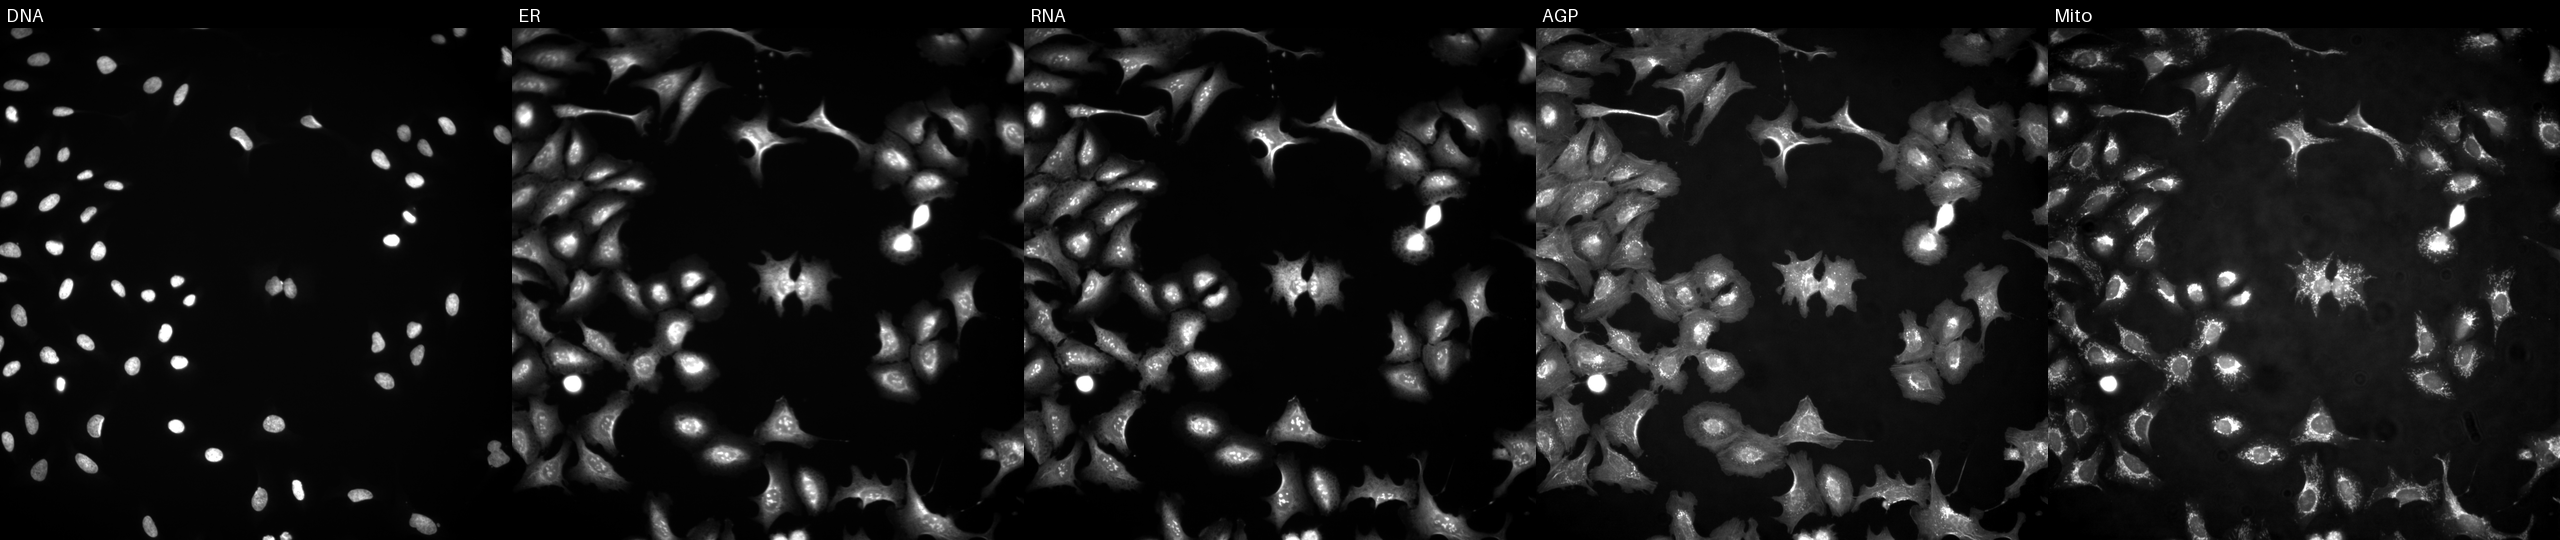
Five-channel Cell Painting image of U2OS cells transduced with an ORF construct for SPHK1 (JUMP id JCP2022_906841). The five panels, left to right, show Hoechst 33342, concanavalin A, SYTO 14, phalloidin and WGA, MitoTracker.